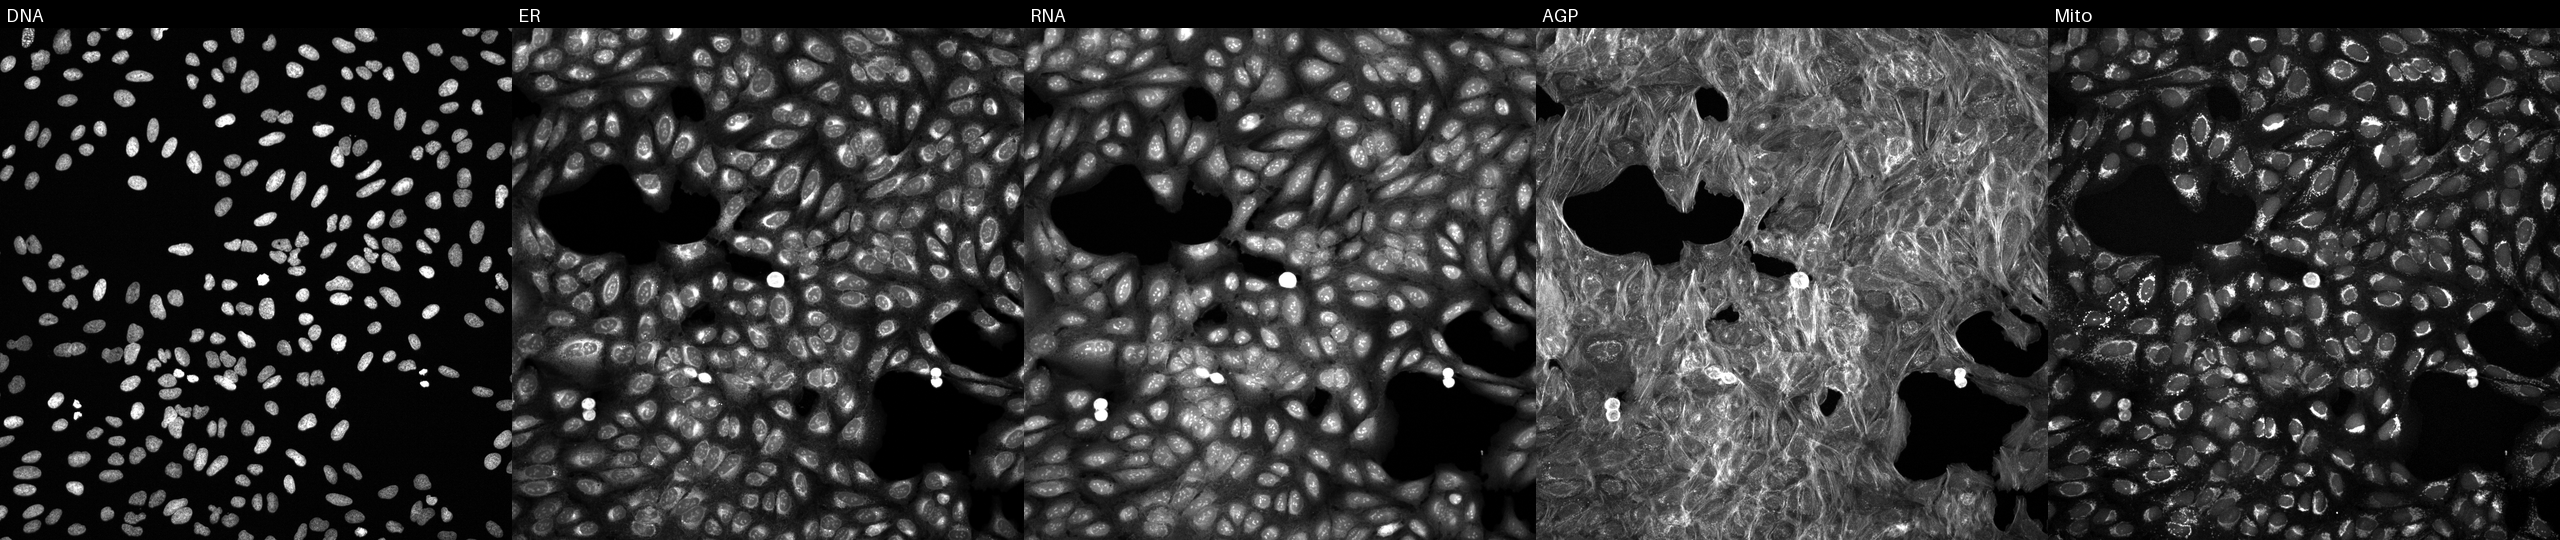
High-content fluorescence microscopy (Cell Painting). Cell line: U2OS. Perturbation: perturbed with a small-molecule compound (InChIKey JRVQTQSCANBRIJ-UHFFFAOYSA-N) [SMILES: O=C(Nc1cc(=O)[nH]c2nc(CCc3ccccc3)nn12)c1ccccc1]. The five panels, left to right, show DNA (nuclei); ER (endoplasmic reticulum); RNA (nucleoli and cytoplasmic RNA); AGP (actin cytoskeleton, Golgi, and plasma membrane); Mito (mitochondria). Source 6, plate 110000293082, well D11.